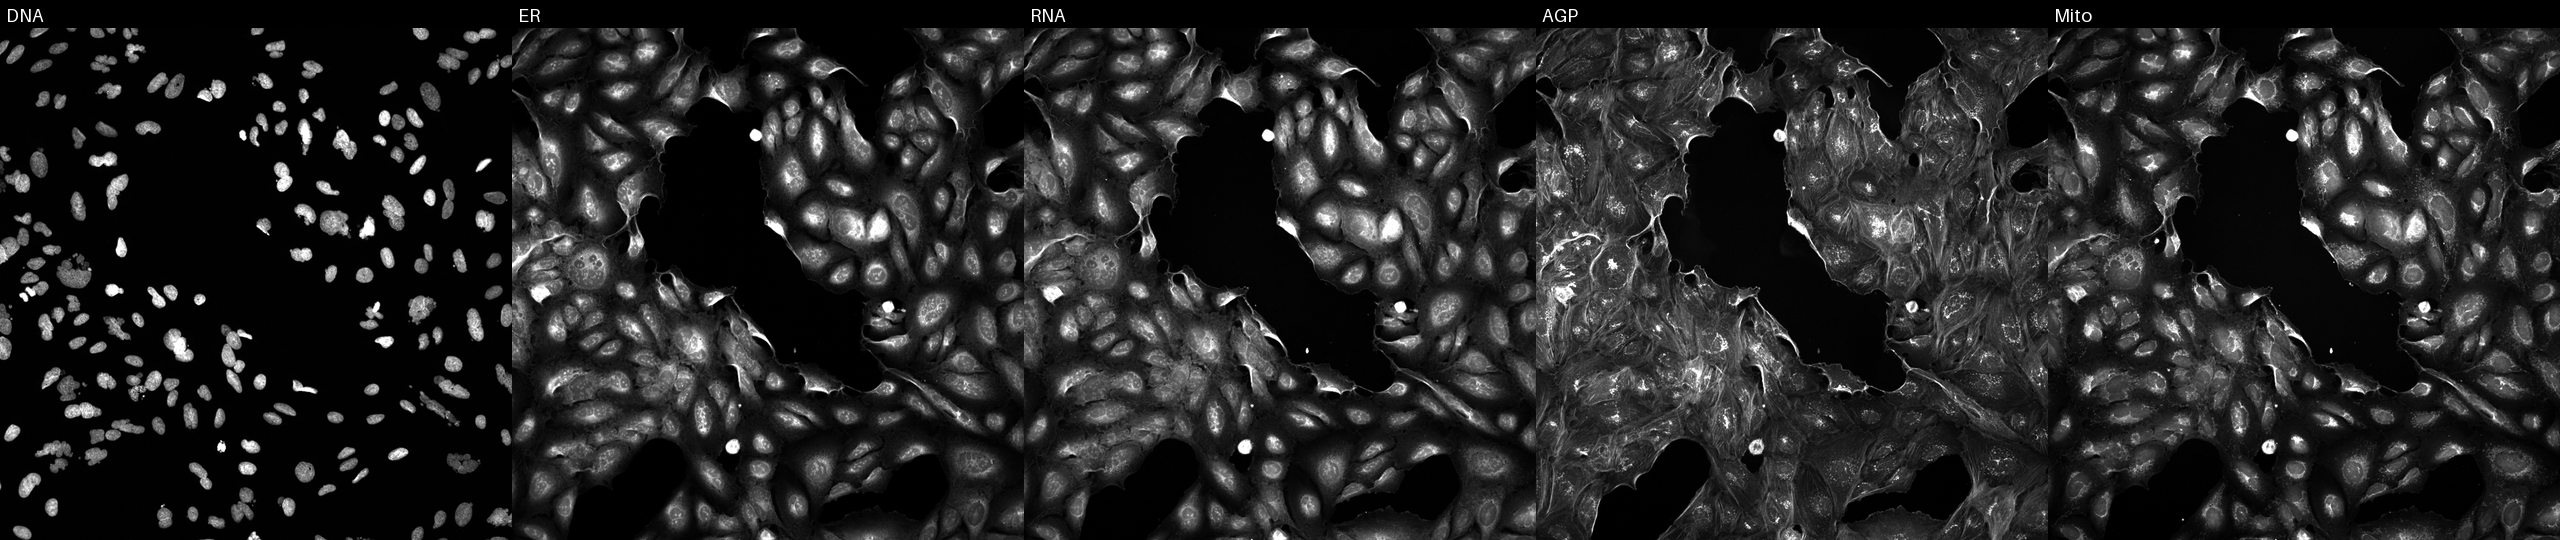
Five-channel Cell Painting image of U2OS cells perturbed with a small-molecule compound (InChIKey OBXGXVYKJLAUIR-UHFFFAOYSA-N) (JUMP id JCP2022_062822). Channels (left→right): DNA, ER, RNA, AGP, and Mito. Source 5, plate APTJUM106, well M15.